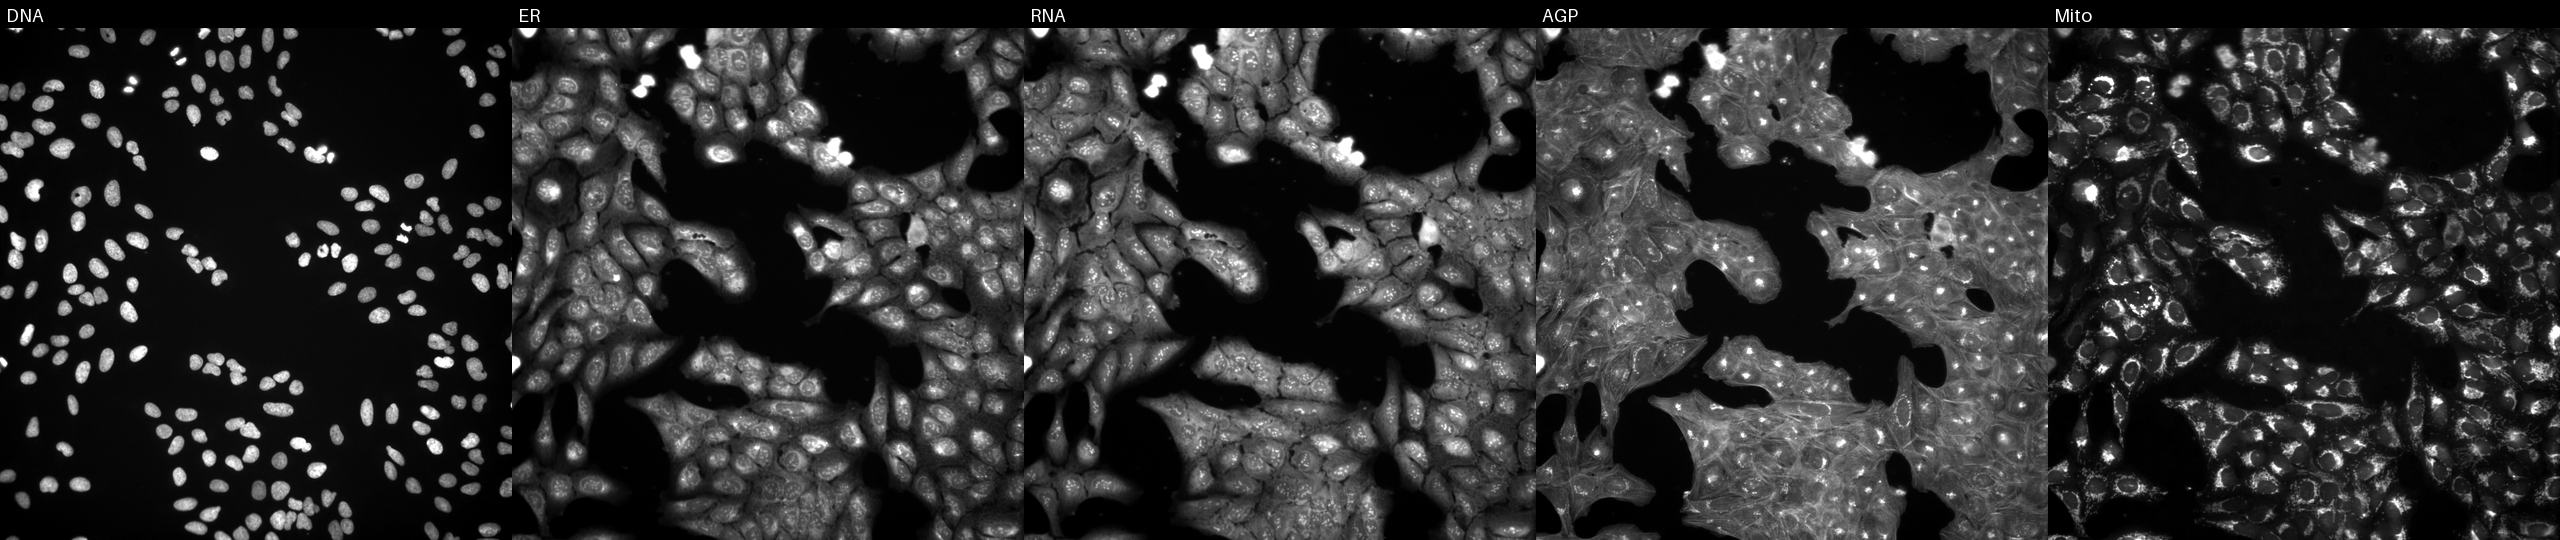
From left to right: DNA (nuclei); ER (endoplasmic reticulum); RNA (nucleoli and cytoplasmic RNA); AGP (actin cytoskeleton, Golgi, and plasma membrane); Mito (mitochondria). U2OS osteosarcoma cells in an empty control well (no perturbation). Cell Painting assay, JUMP-CP dataset.